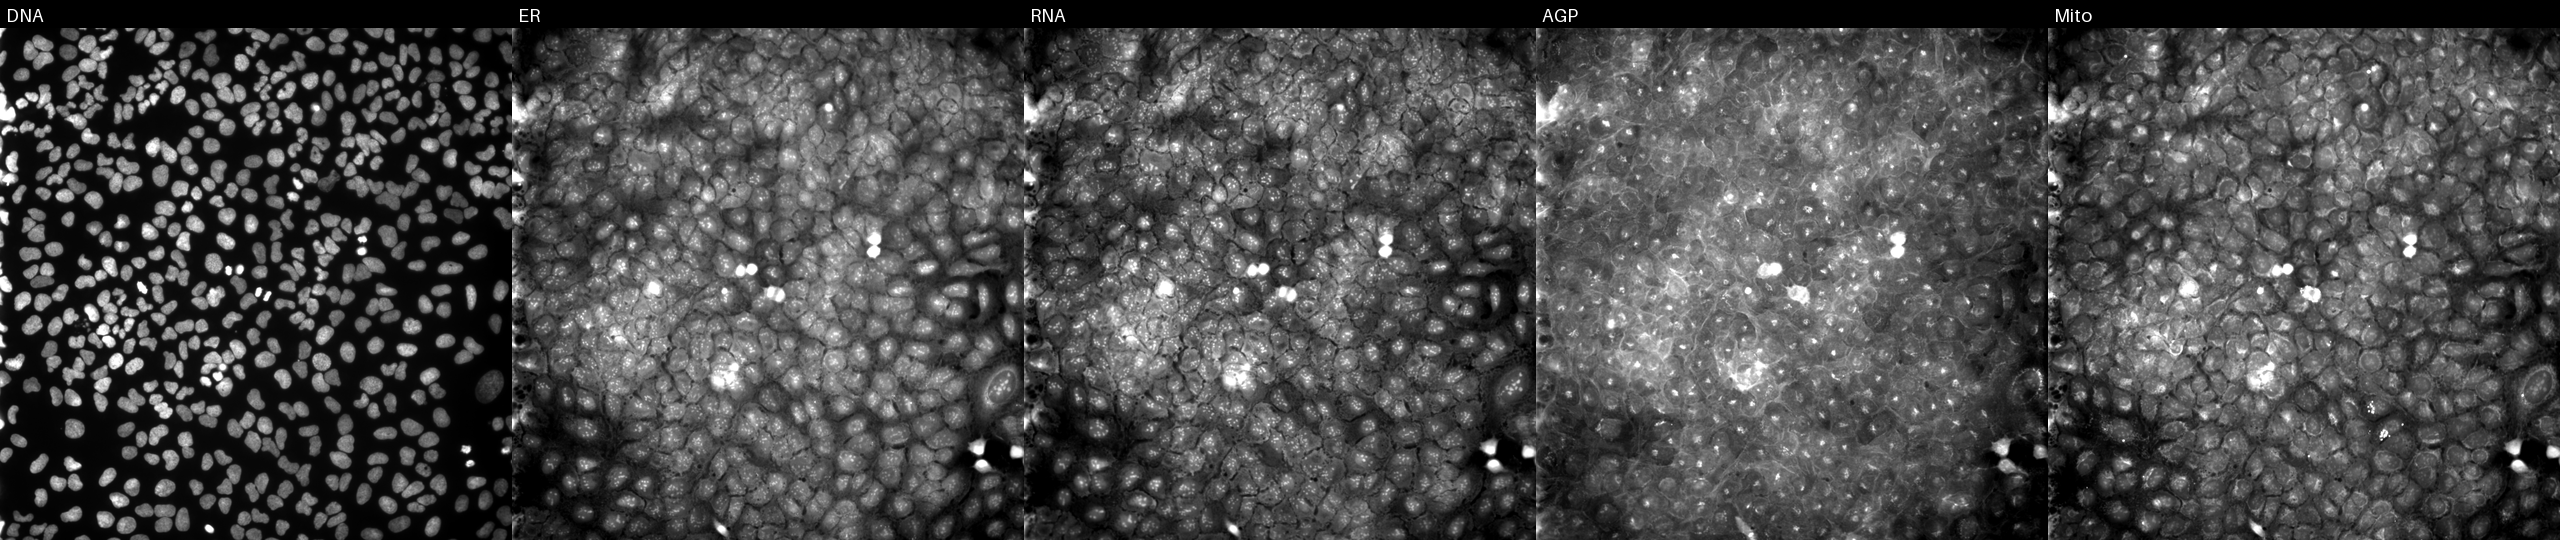
U2OS cells, Cell Painting assay, exposed to a small-molecule compound (InChIKey LLWTVMUXDKOSCA-UHFFFAOYSA-N) [SMILES: COc1ccc(C=C2SC(N3CCCCC3)=NC2=O)cc1OC]. From left to right: DNA (nuclei); ER (endoplasmic reticulum); RNA (nucleoli and cytoplasmic RNA); AGP (actin cytoskeleton, Golgi, and plasma membrane); Mito (mitochondria). Each panel is percentile-stretched 16-bit fluorescence.